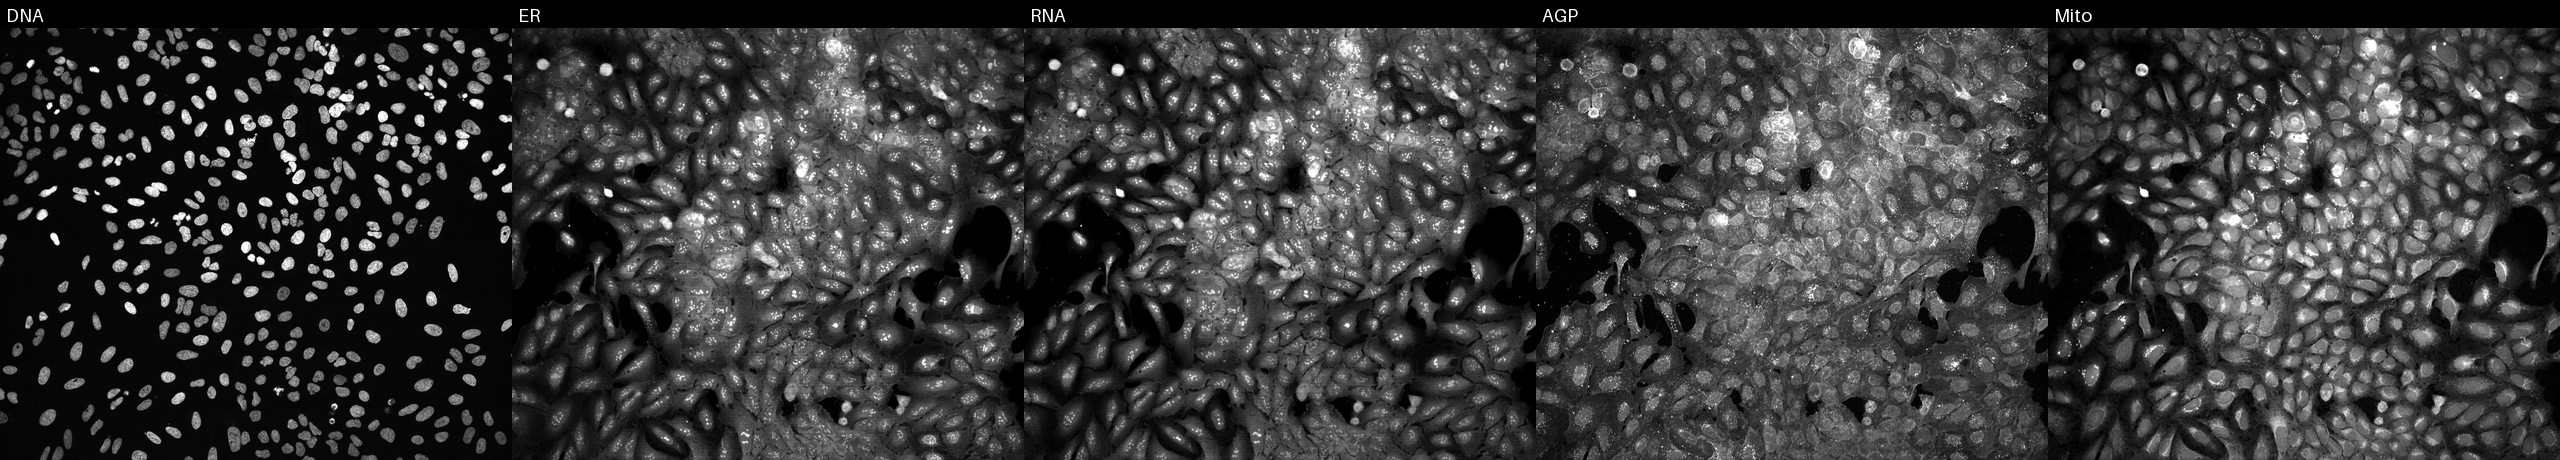
U2OS cells, Cell Painting assay, with DDAH2 knocked out by CRISPR (JUMP id JCP2022_801707). Channels (left→right): DNA (nuclei); ER (endoplasmic reticulum); RNA (nucleoli and cytoplasmic RNA); AGP (actin cytoskeleton, Golgi, and plasma membrane); Mito (mitochondria). Each panel is percentile-stretched 16-bit fluorescence.